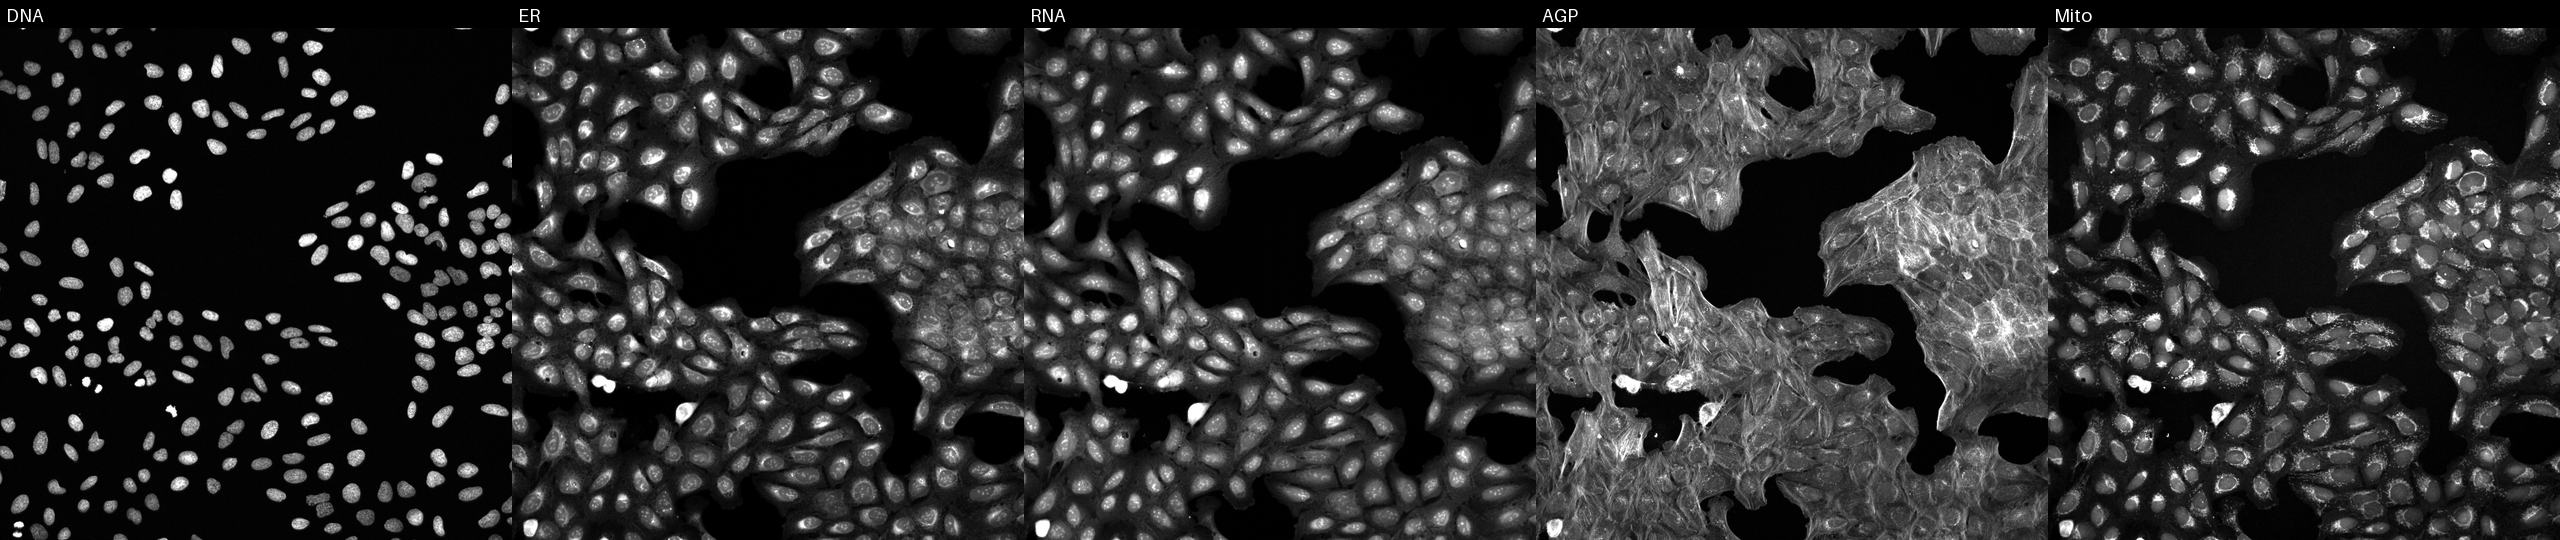
Panels show, left to right, DNA, ER, RNA, AGP, and Mito. U2OS osteosarcoma cells perturbed with a small-molecule compound (InChIKey TZDUHAJSIBHXDL-UHFFFAOYSA-N) [SMILES: CC(OC(=O)NCC1(CC(=O)O)CCCCC1)OC(=O)C(C)C] (JUMP id JCP2022_087693). Cell Painting assay, JUMP-CP dataset. Source 6, plate 110000294901, well O18.